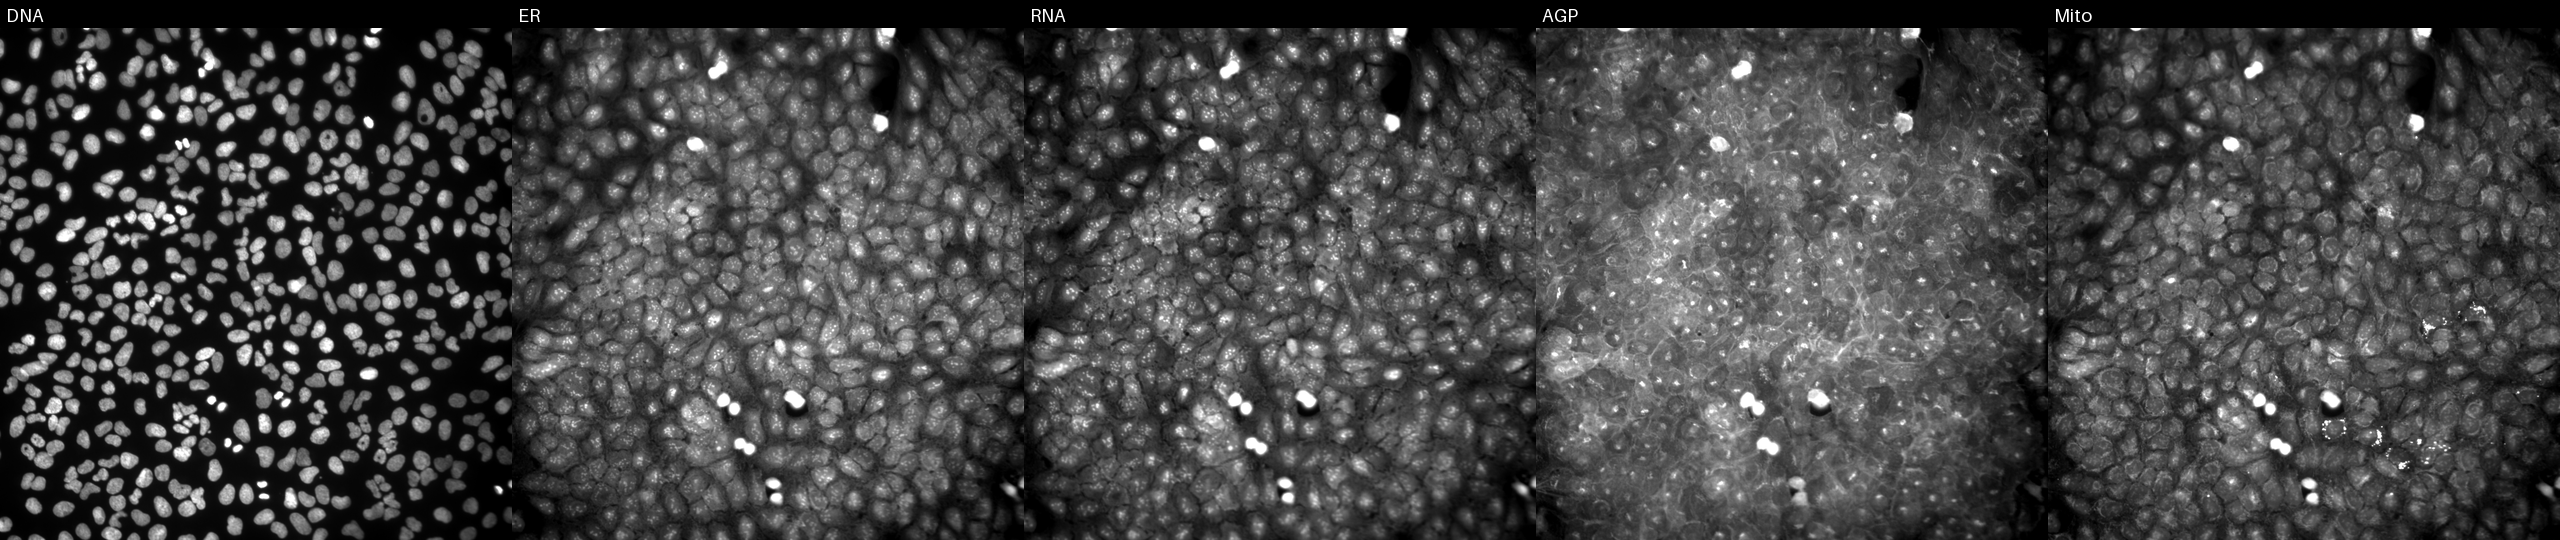
U2OS cells, Cell Painting assay, exposed to a small-molecule compound (InChIKey SFMONPNXAMKQMY-UHFFFAOYSA-N) (JUMP id JCP2022_082867). Channels (left→right): Hoechst 33342, concanavalin A, SYTO 14, phalloidin and WGA, MitoTracker. Each panel is percentile-stretched 16-bit fluorescence. Source 9, plate GR00003382, well Z31.